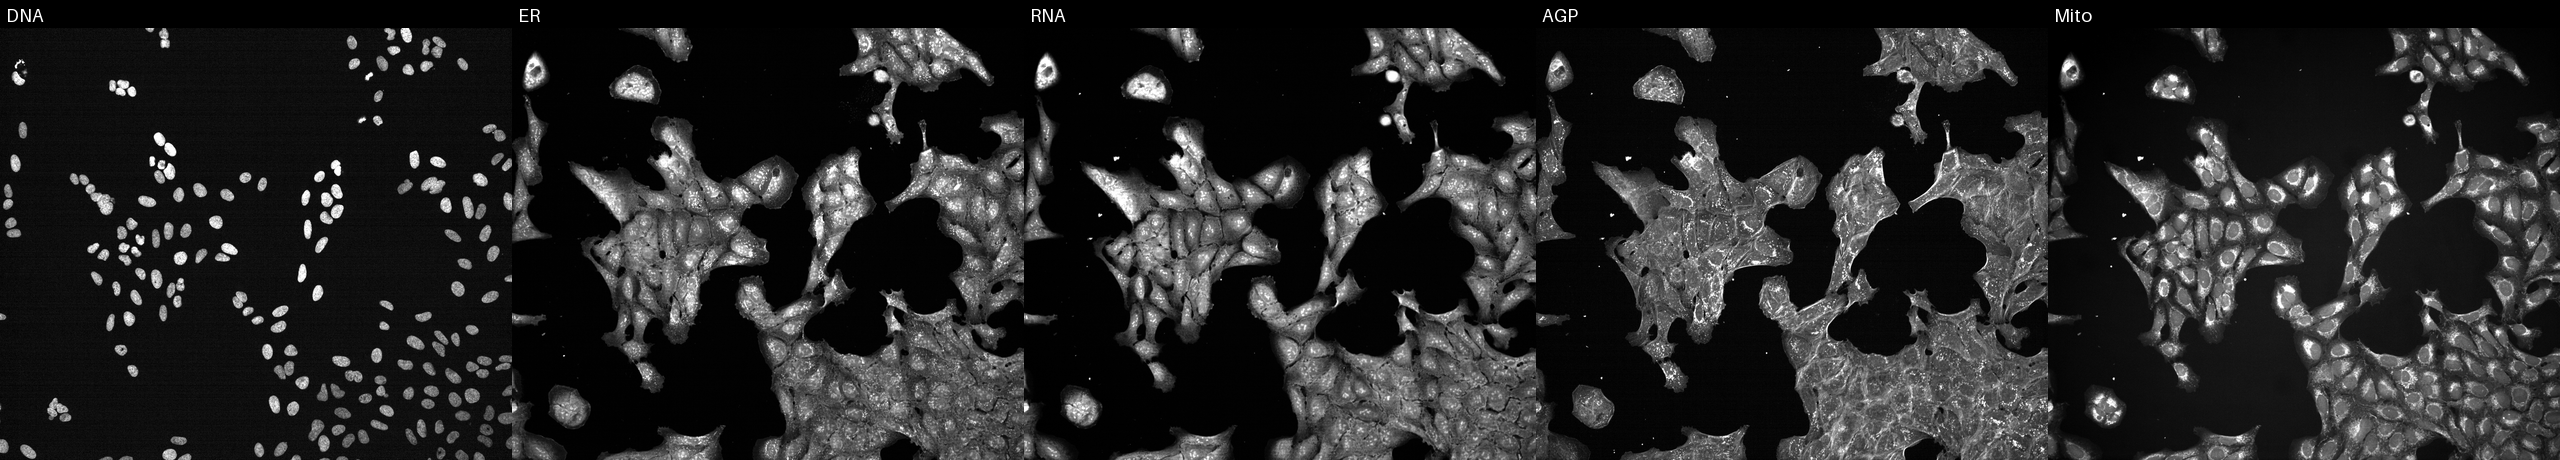
High-content fluorescence microscopy (Cell Painting). Cell line: U2OS. Perturbation: treated with a small-molecule compound. The five panels, left to right, show DNA, ER, RNA, AGP, and Mito.